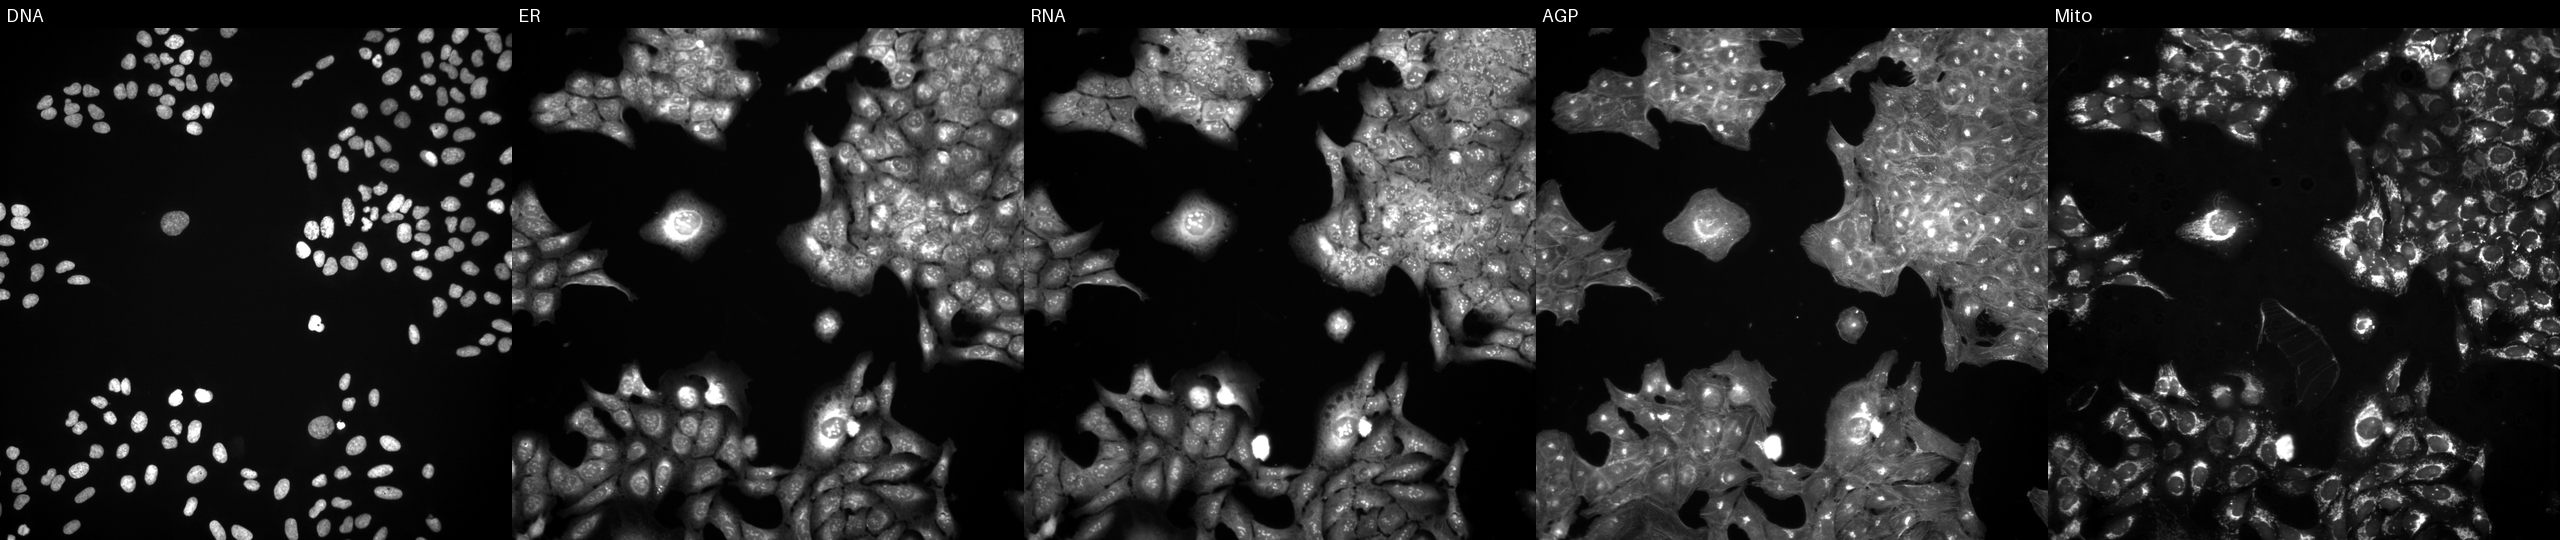
U2OS cells, Cell Painting assay, treated with a small-molecule compound [SMILES: O=C(O)c1ccc(N2C(=O)c3ccc(-c4nc5ccccc5c(=O)o4)cc3C2=O)cc1]. The five panels, left to right, show DNA (nuclei); ER (endoplasmic reticulum); RNA (nucleoli and cytoplasmic RNA); AGP (actin cytoskeleton, Golgi, and plasma membrane); Mito (mitochondria). Each panel is percentile-stretched 16-bit fluorescence. Source 3, plate BR5867b3, well O06.